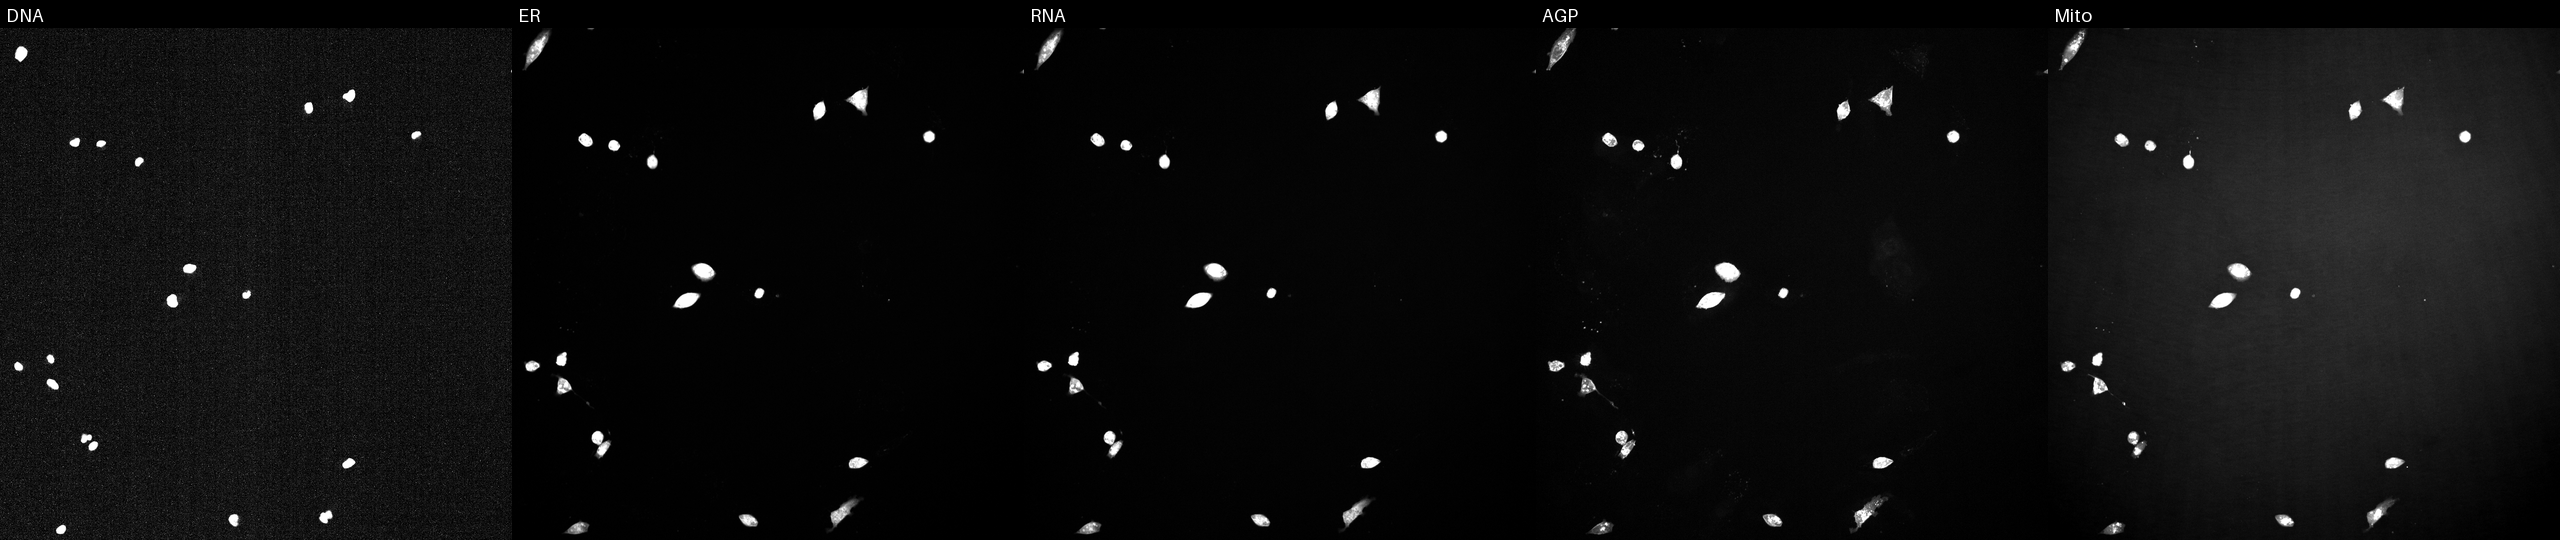
U2OS cells, Cell Painting assay, treated with a small-molecule compound (JUMP id JCP2022_093480). Panels show, left to right, DNA (nuclei); ER (endoplasmic reticulum); RNA (nucleoli and cytoplasmic RNA); AGP (actin cytoskeleton, Golgi, and plasma membrane); Mito (mitochondria). Each panel is percentile-stretched 16-bit fluorescence.